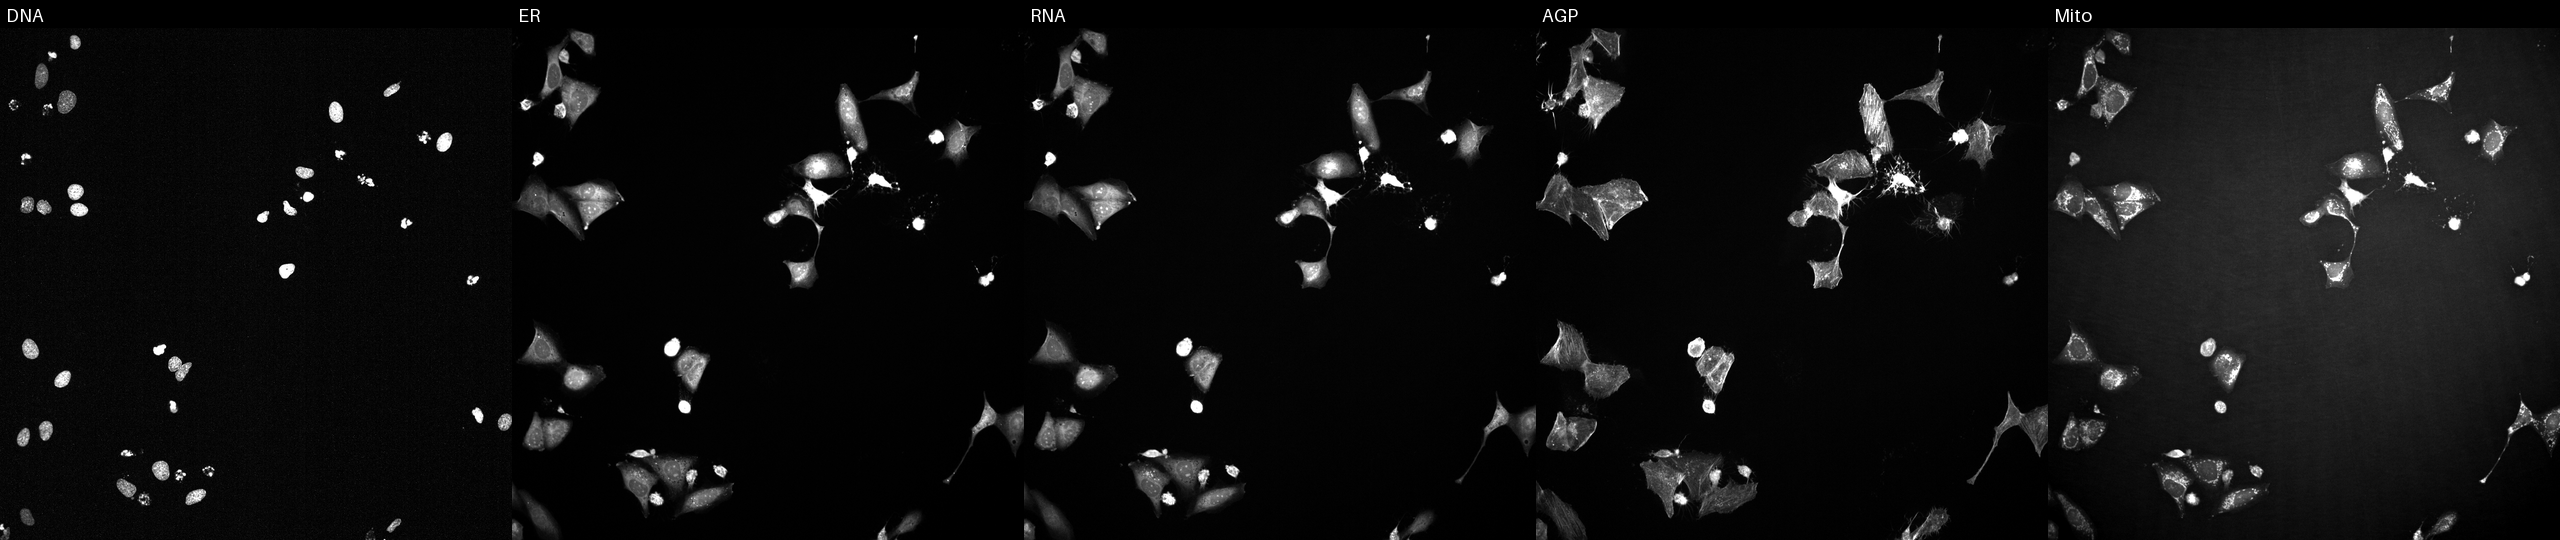
U2OS cells, Cell Painting assay, treated with a small-molecule compound (InChIKey AYCPARAPKDAOEN-UHFFFAOYSA-N). Channels (left→right): Hoechst 33342, concanavalin A, SYTO 14, phalloidin and WGA, MitoTracker. Each panel is percentile-stretched 16-bit fluorescence.